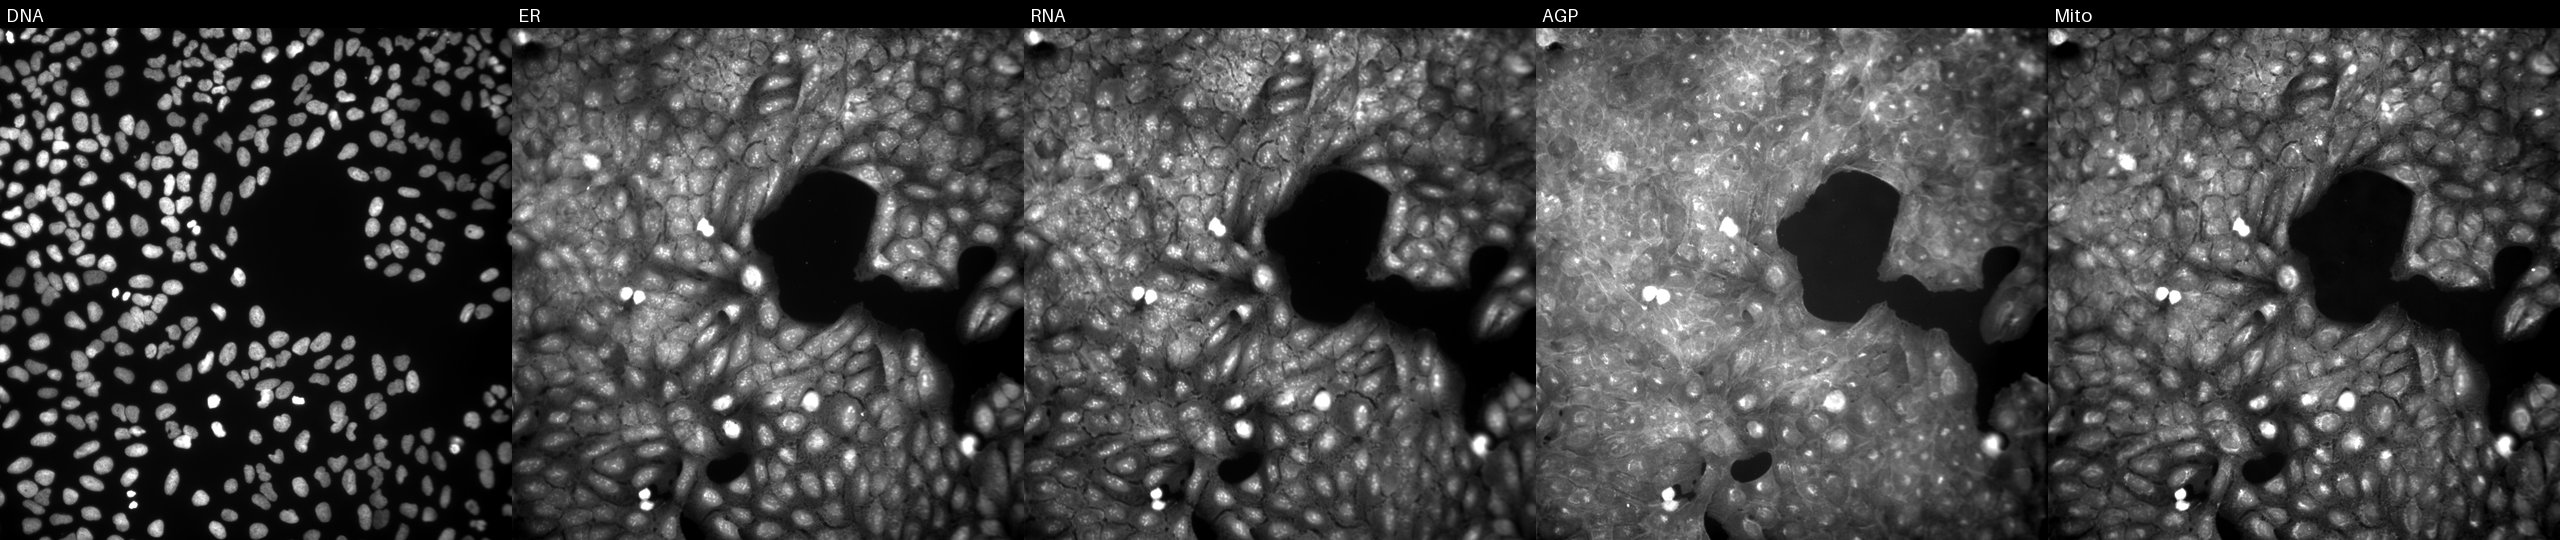
High-content fluorescence microscopy (Cell Painting). Cell line: U2OS. Perturbation: treated with DMSO vehicle only (negative control) (JUMP id JCP2022_033924). From left to right: DNA, ER, RNA, AGP, and Mito. Source 9, plate GR00003381, well L47.